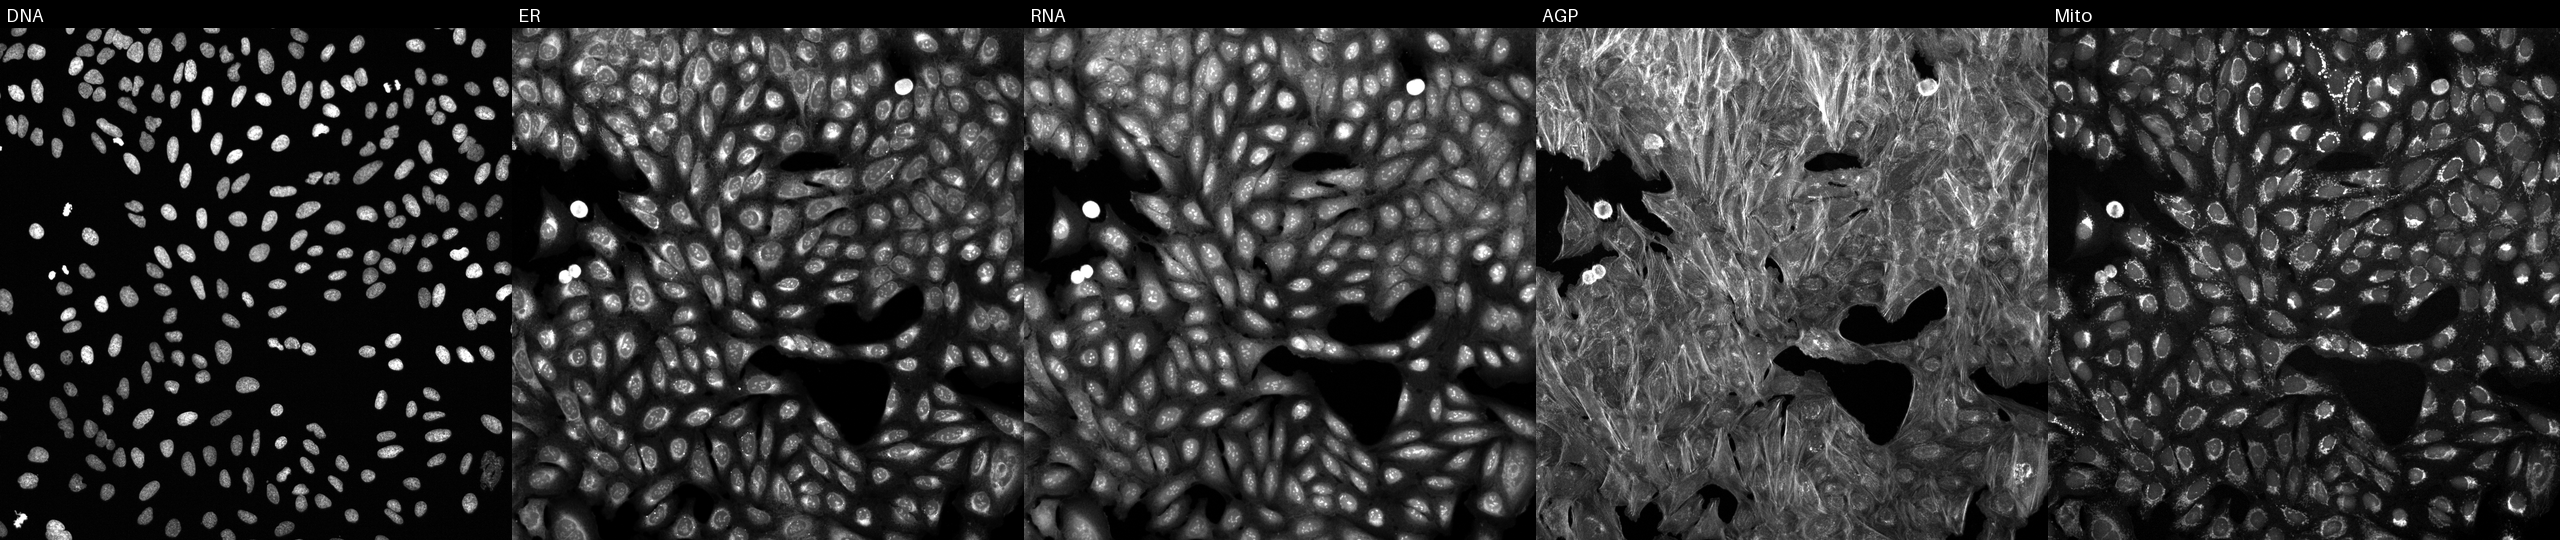
JUMP Cell Painting — TARGET2 plate. U2OS cells exposed to a small-molecule compound (InChIKey ZNNLBTZKUZBEKO-UHFFFAOYSA-N). Channels (left→right): Hoechst 33342, concanavalin A, SYTO 14, phalloidin and WGA, MitoTracker.